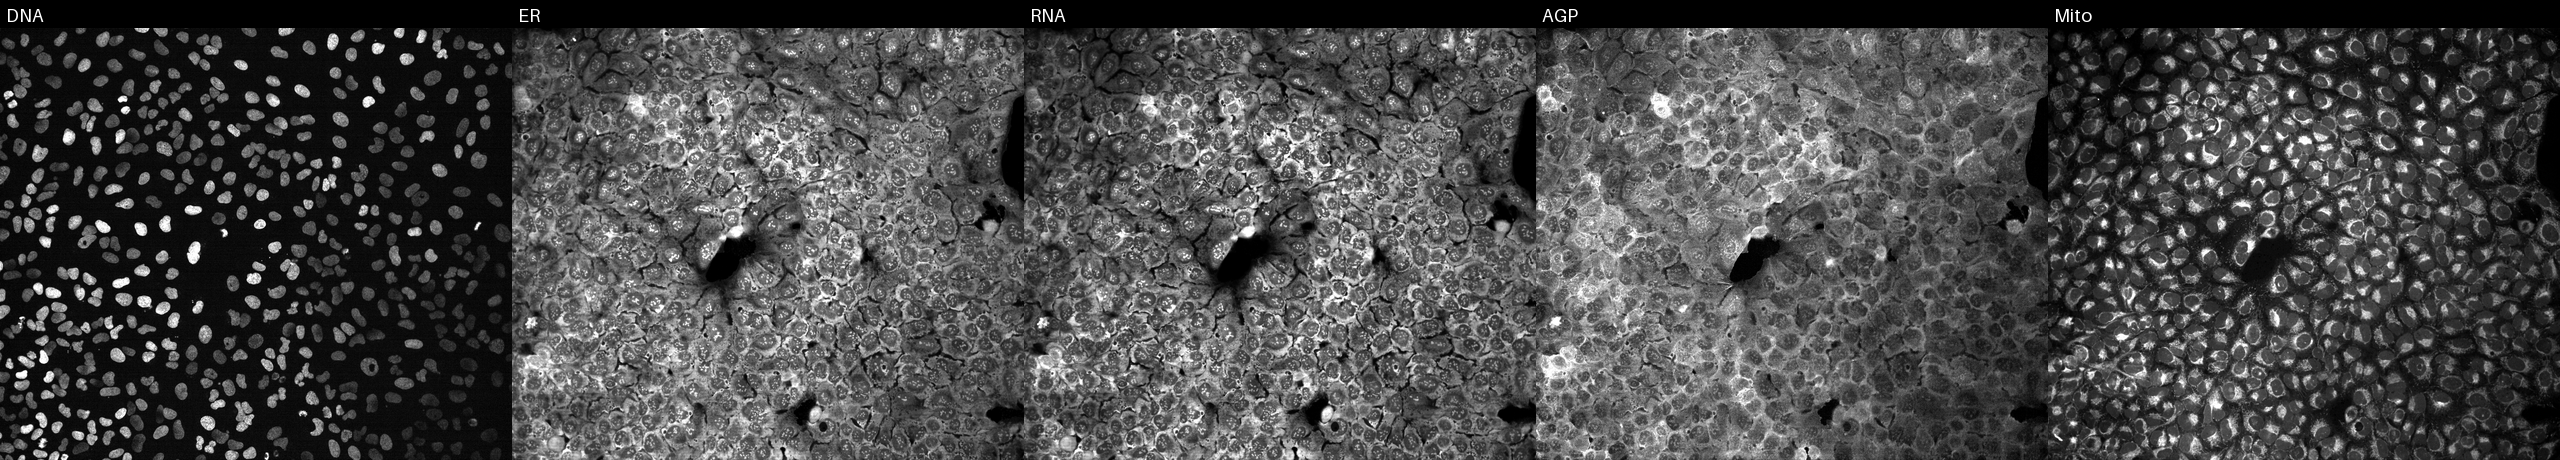
Five-channel Cell Painting image of U2OS cells CRISPR-edited to disrupt CPN2. The five panels, left to right, show DNA (nuclei); ER (endoplasmic reticulum); RNA (nucleoli and cytoplasmic RNA); AGP (actin cytoskeleton, Golgi, and plasma membrane); Mito (mitochondria).